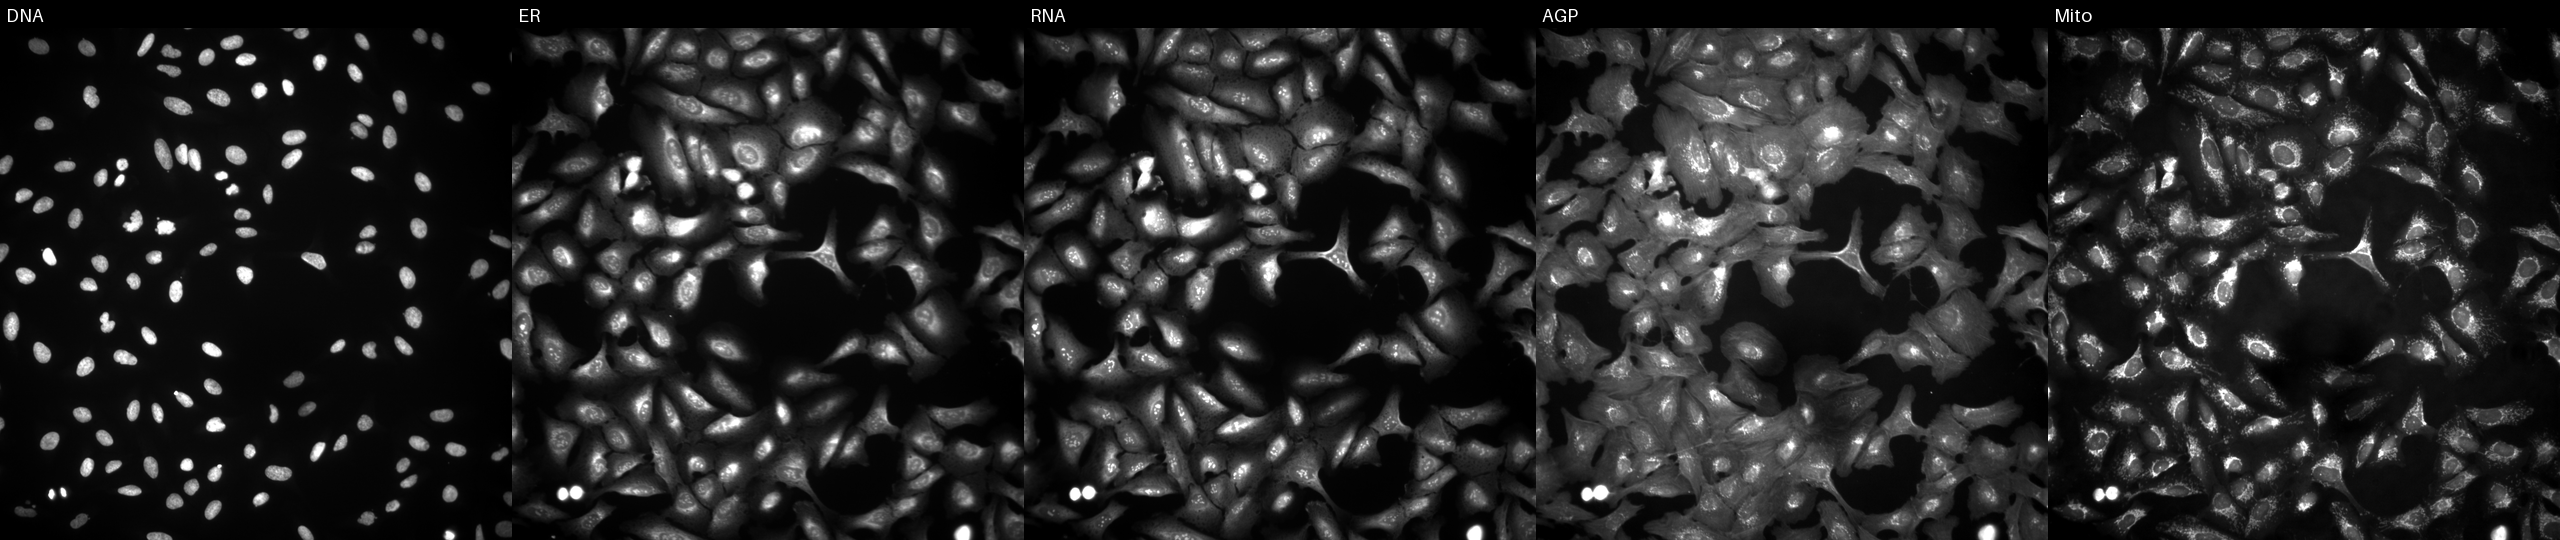
JUMP Cell Painting — ORF plate. U2OS cells with DYNC2LI1 overexpressed (ORF). Channels (left→right): Hoechst 33342, concanavalin A, SYTO 14, phalloidin and WGA, MitoTracker.